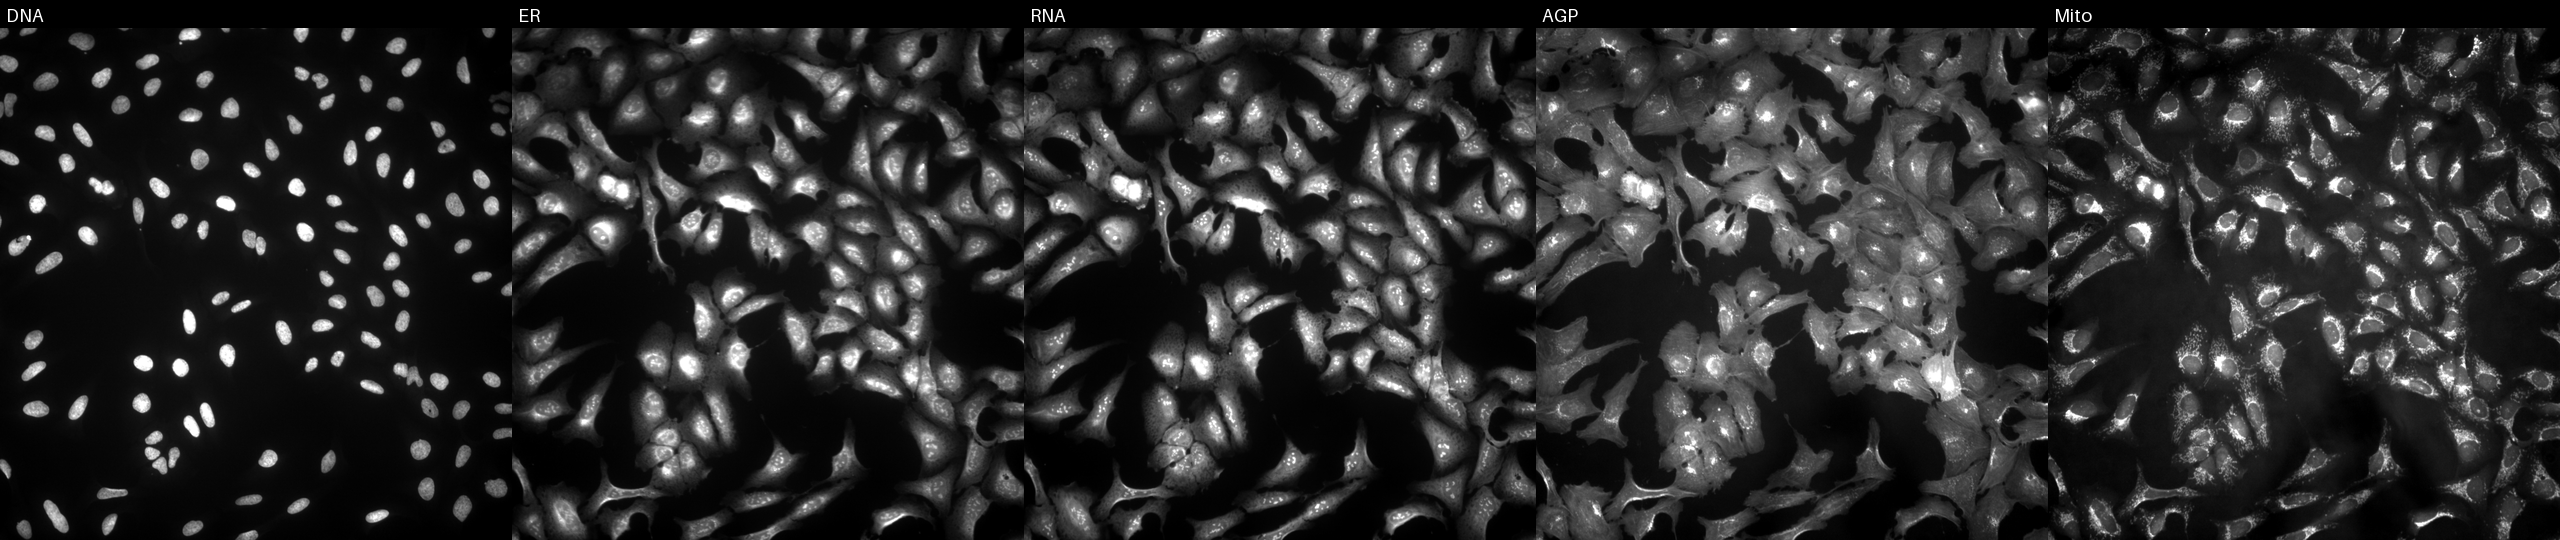
U2OS cells, Cell Painting assay, expressing BFP (ORF negative control) (JUMP id JCP2022_915128). From left to right: DNA, ER, RNA, AGP, and Mito. Each panel is percentile-stretched 16-bit fluorescence. Source 4, plate BR00123506, well B05.